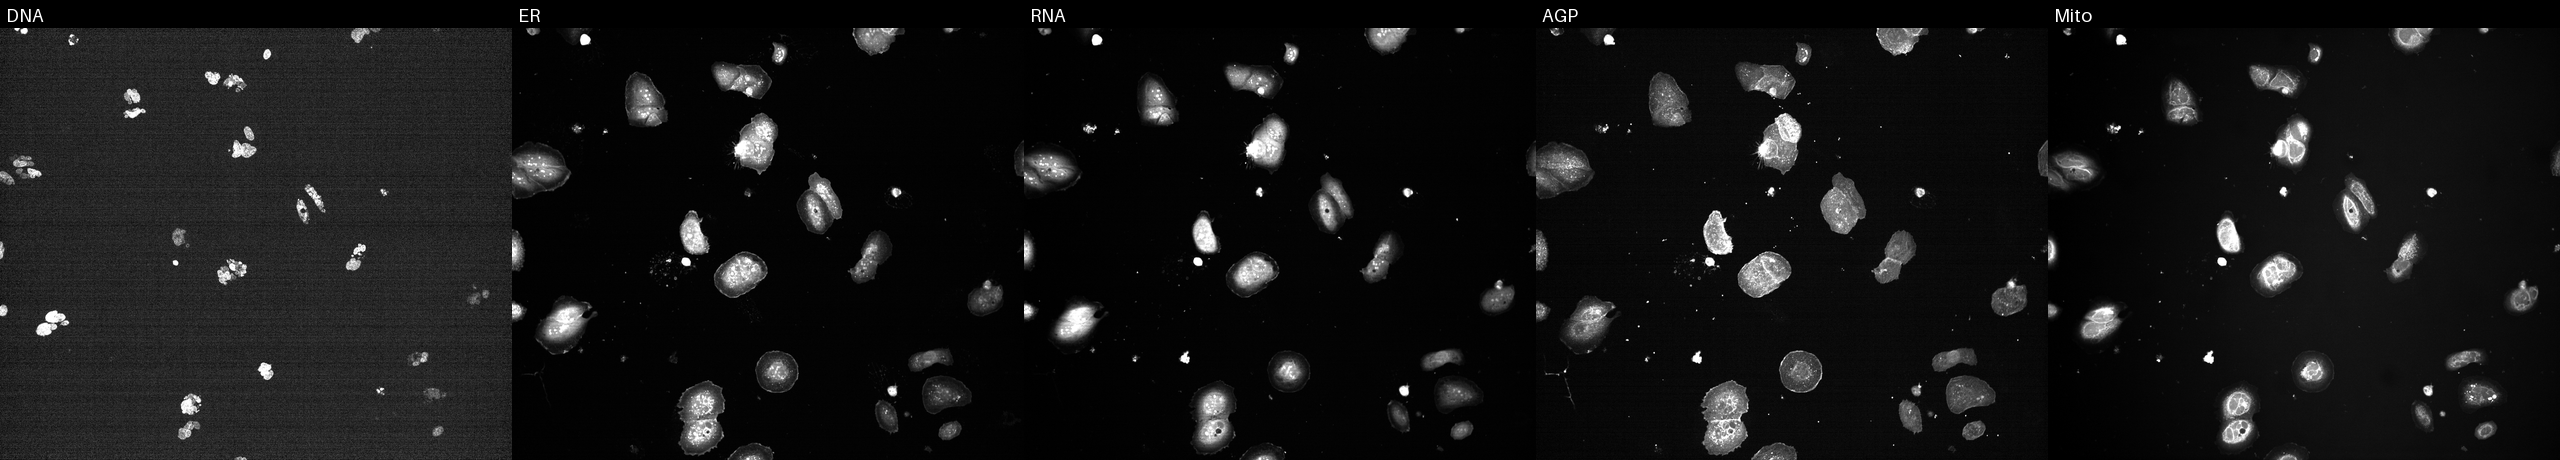
JUMP Cell Painting — TARGET2 plate. U2OS cells treated with a small-molecule compound (InChIKey FABUFPQFXZVHFB-UHFFFAOYSA-N) [SMILES: CC(=Cc1csc(C)n1)C1CC2OC2(C)CCCC(C)C(O)C(C)C(=O)C(C)(C)C(O)CC(=O)N1]. The five panels, left to right, show Hoechst 33342, concanavalin A, SYTO 14, phalloidin and WGA, MitoTracker.